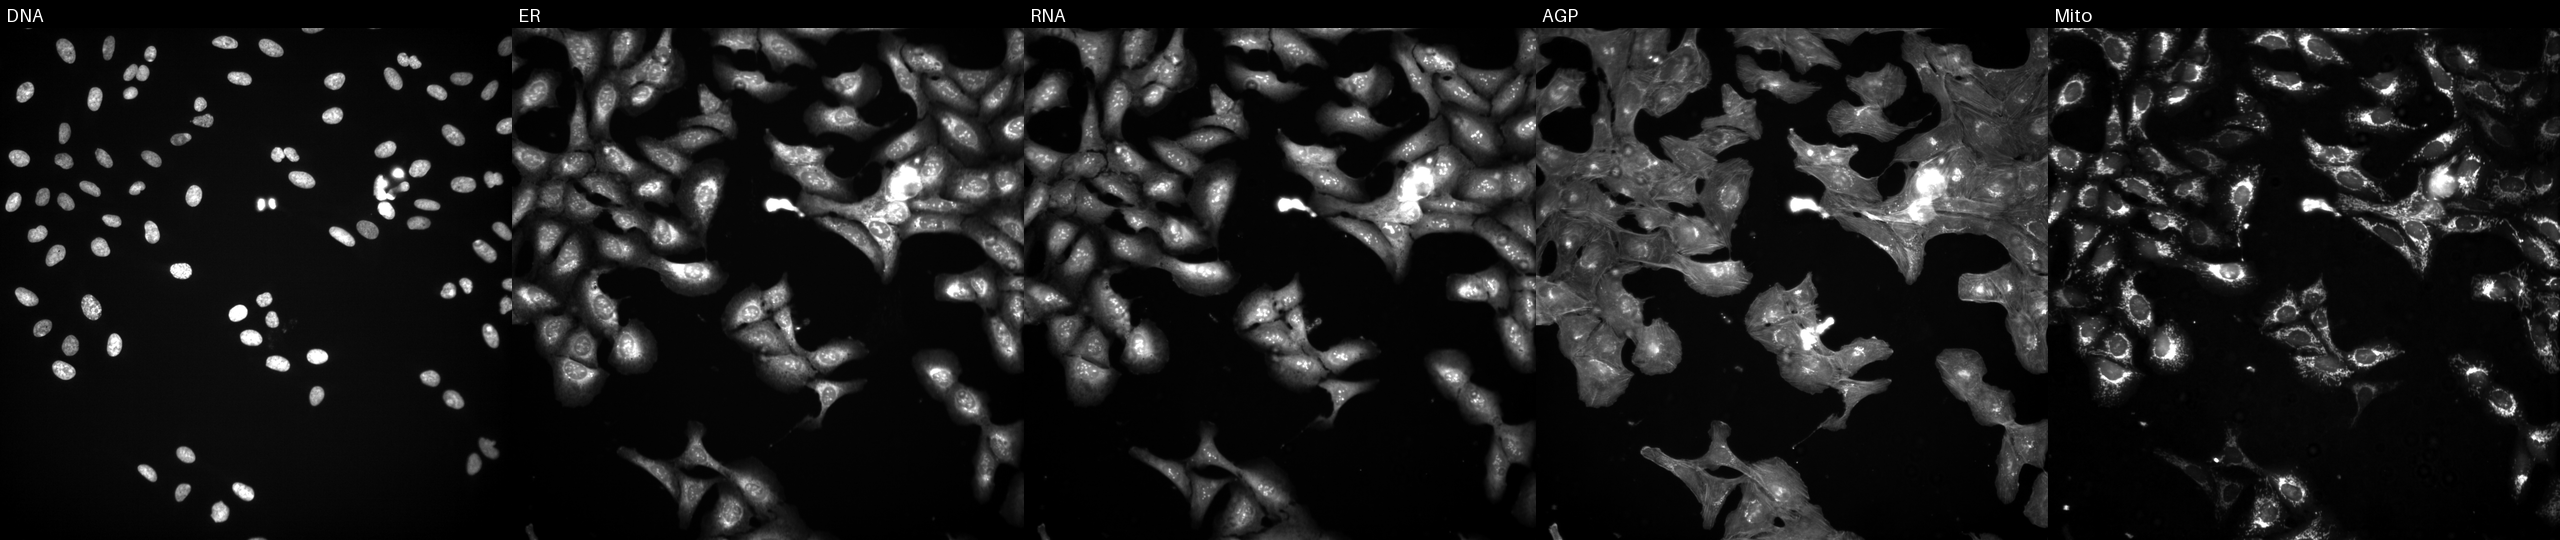
U2OS cells, Cell Painting assay, exposed to a small-molecule compound (InChIKey BOFQWVMAQOTZIW-UHFFFAOYSA-N) [SMILES: O=C(O)c1ccc(-n2nc(-c3ccccc3O)nc2-c2ccccc2O)cc1]. From left to right: DNA, ER, RNA, AGP, and Mito. Each panel is percentile-stretched 16-bit fluorescence.